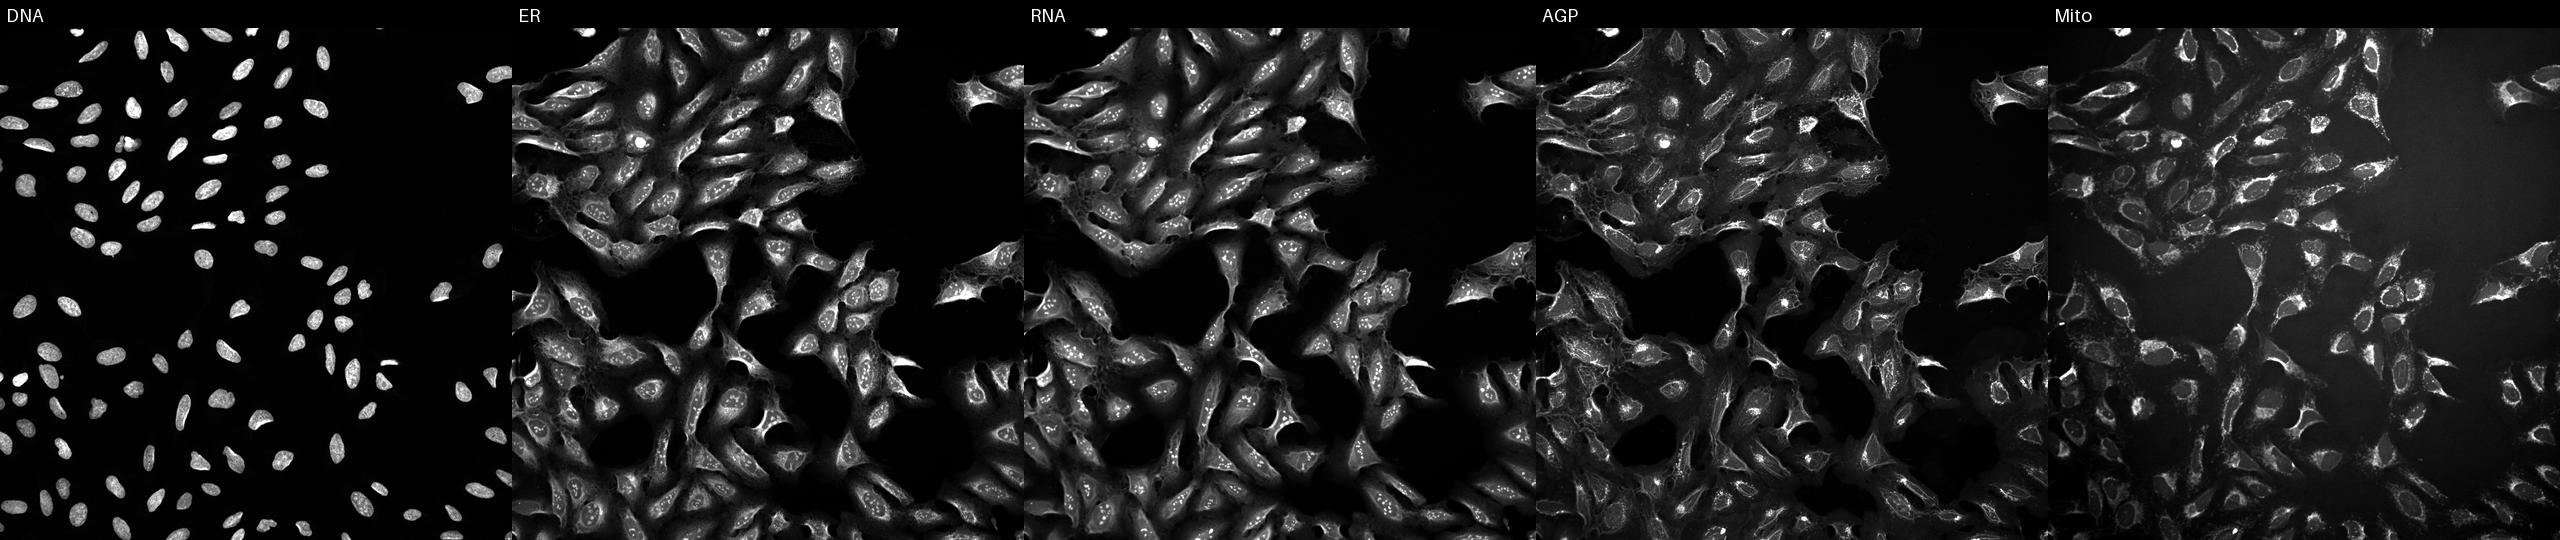
Five-channel Cell Painting image of U2OS cells exposed to a small-molecule compound (InChIKey IPSSXIMJJXSJQB-UHFFFAOYSA-N) [SMILES: CCOC(=O)C(Cc1ccccc1)NC(=O)c1cc(Cl)c(OCCN2CCN(C)CC2)c(Cl)c1O]. The five panels, left to right, show Hoechst 33342, concanavalin A, SYTO 14, phalloidin and WGA, MitoTracker. Source 10, plate Dest210803-153958, well L05.